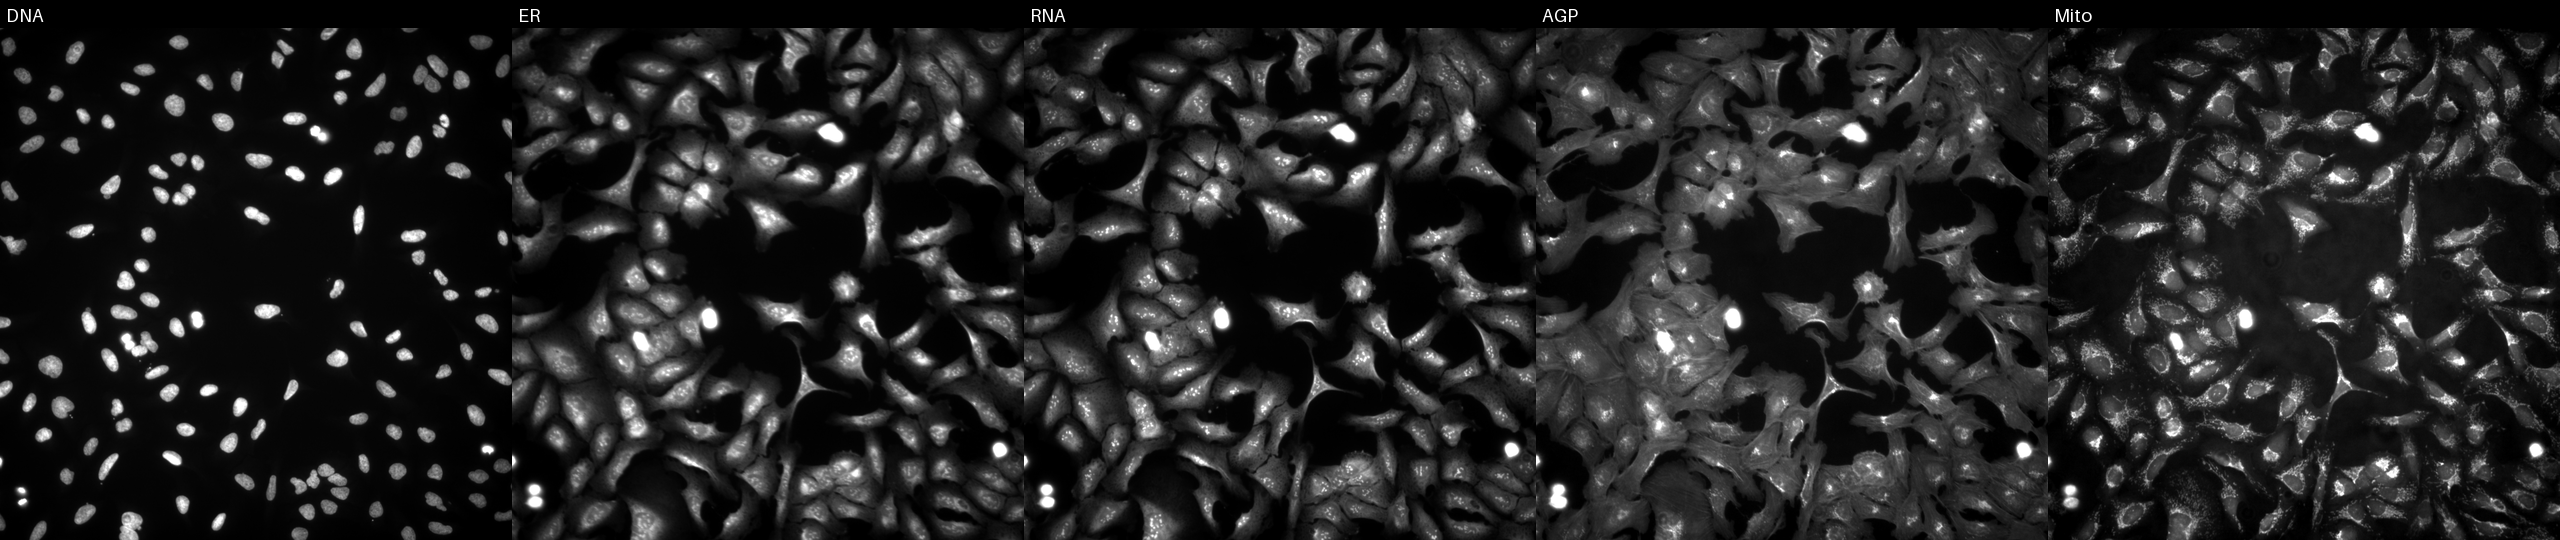
Five-channel Cell Painting image of U2OS cells transduced with an ORF construct for HSD17B13 (JUMP id JCP2022_905140). The five panels, left to right, show Hoechst 33342, concanavalin A, SYTO 14, phalloidin and WGA, MitoTracker.